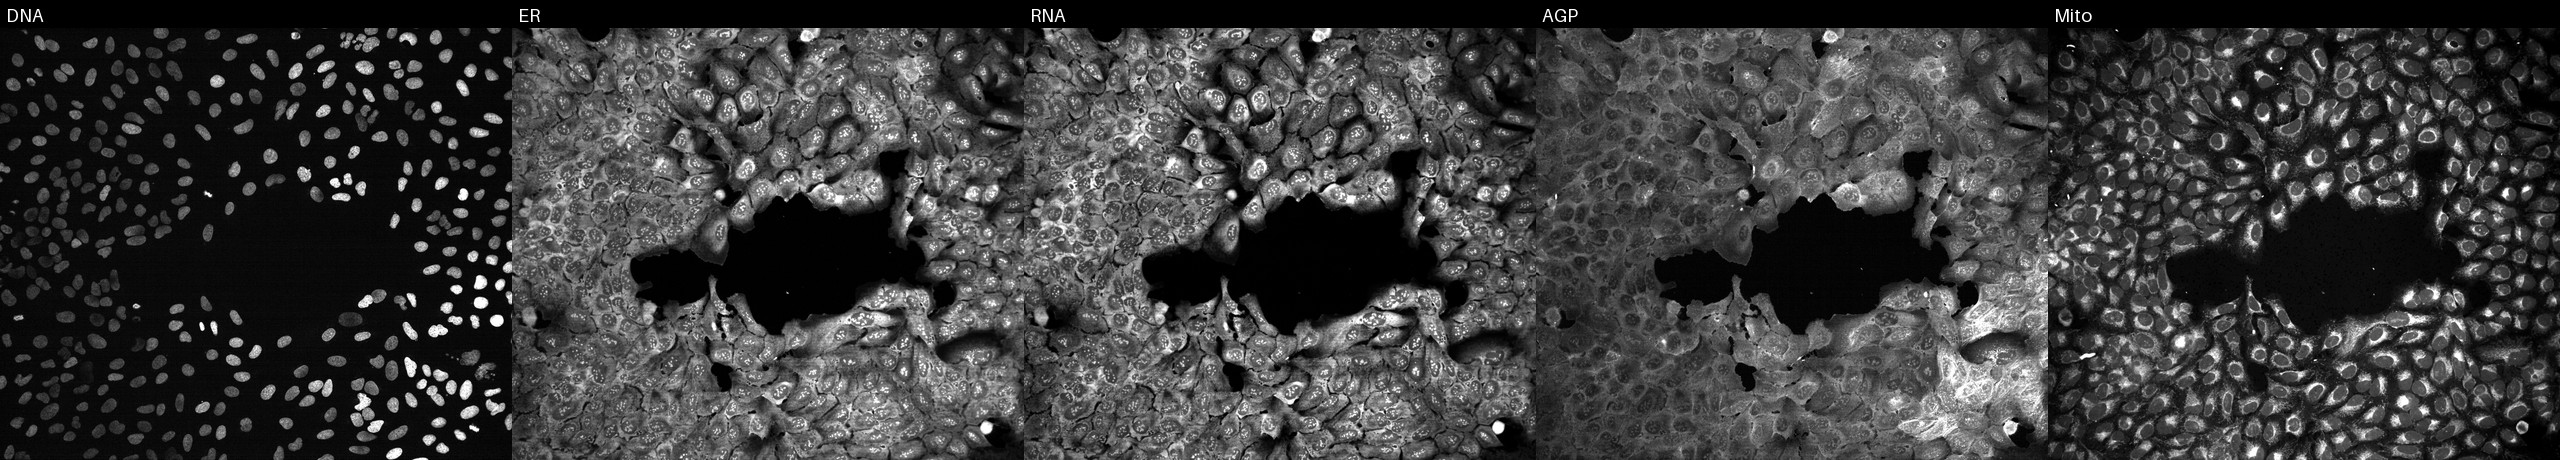
JUMP Cell Painting — CRISPR plate. U2OS cells following CRISPR knockout of IL13RA1 (JUMP id JCP2022_803368). The five panels, left to right, show DNA, ER, RNA, AGP, and Mito. Source 13, plate CP-CC9-R3-01, well F06.